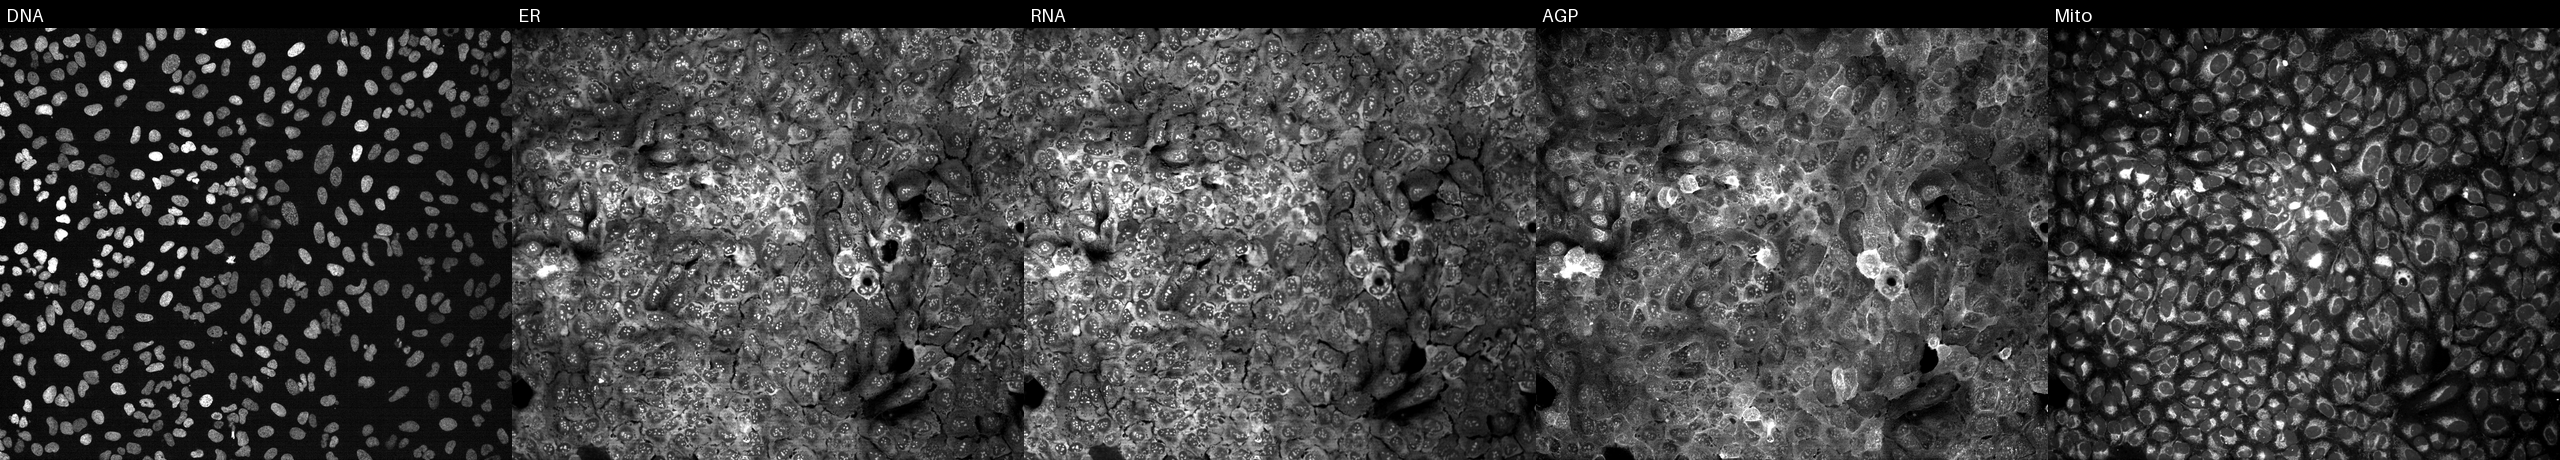
U2OS cells, Cell Painting assay, following CRISPR knockout of SLC4A1AP (JUMP id JCP2022_806546). Panels show, left to right, Hoechst 33342, concanavalin A, SYTO 14, phalloidin and WGA, MitoTracker. Each panel is percentile-stretched 16-bit fluorescence. Source 13, plate CP-CC9-R4-04, well F21.